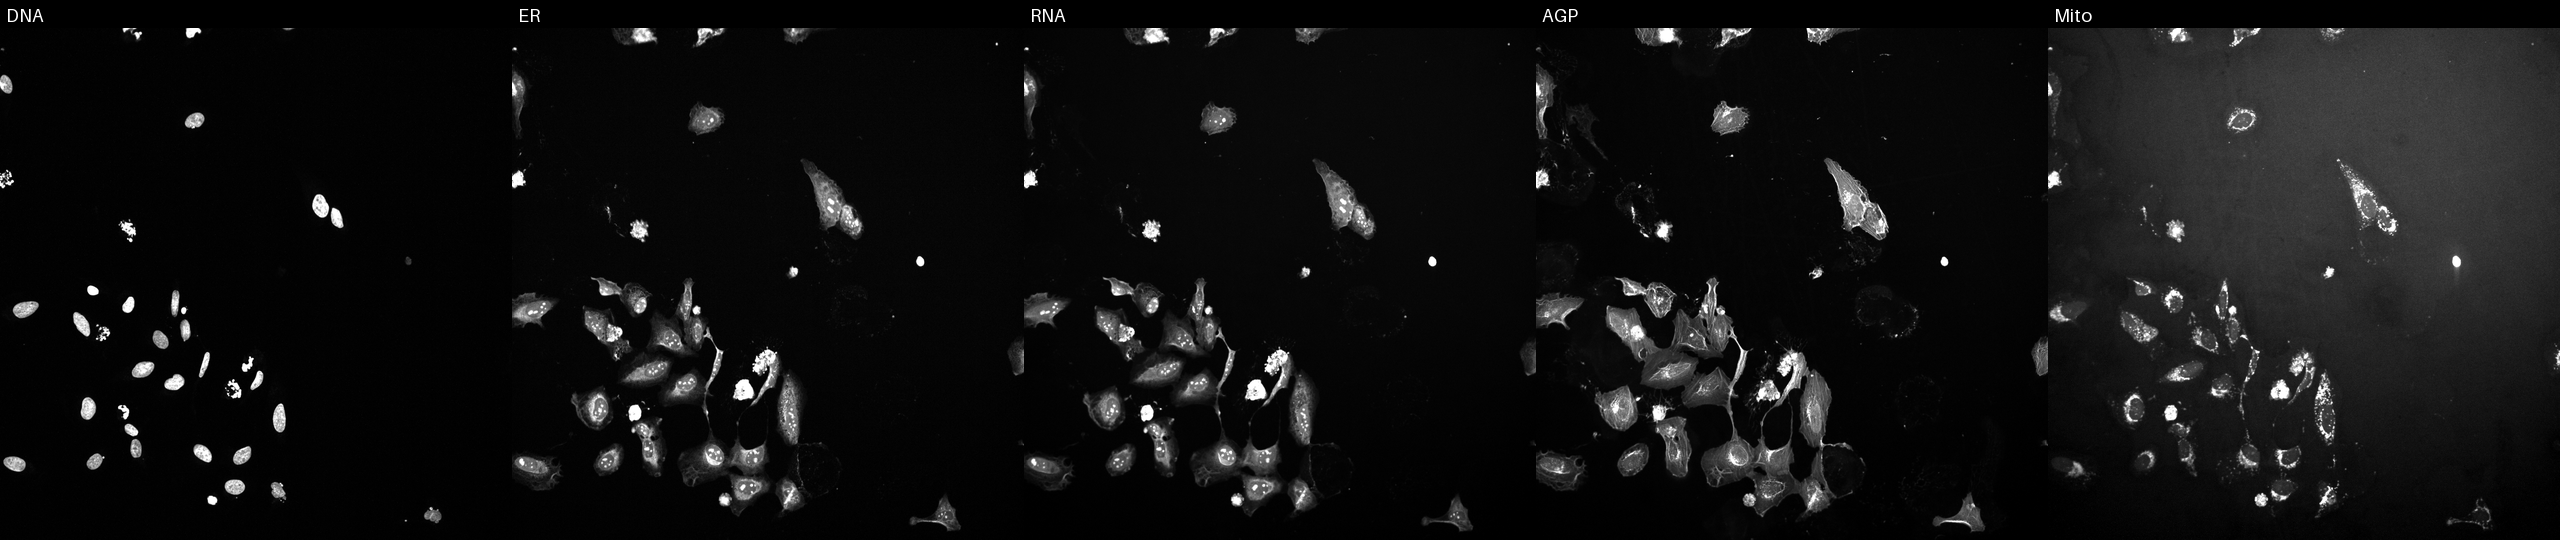
This image strip shows the five Cell Painting channels for a single field of U2OS cells exposed to the positive-control compound TC-S-7004 (JUMP id JCP2022_012818). Panels show, left to right, DNA, ER, RNA, AGP, and Mito. Source 10, plate Dest210531-152149, well P01.